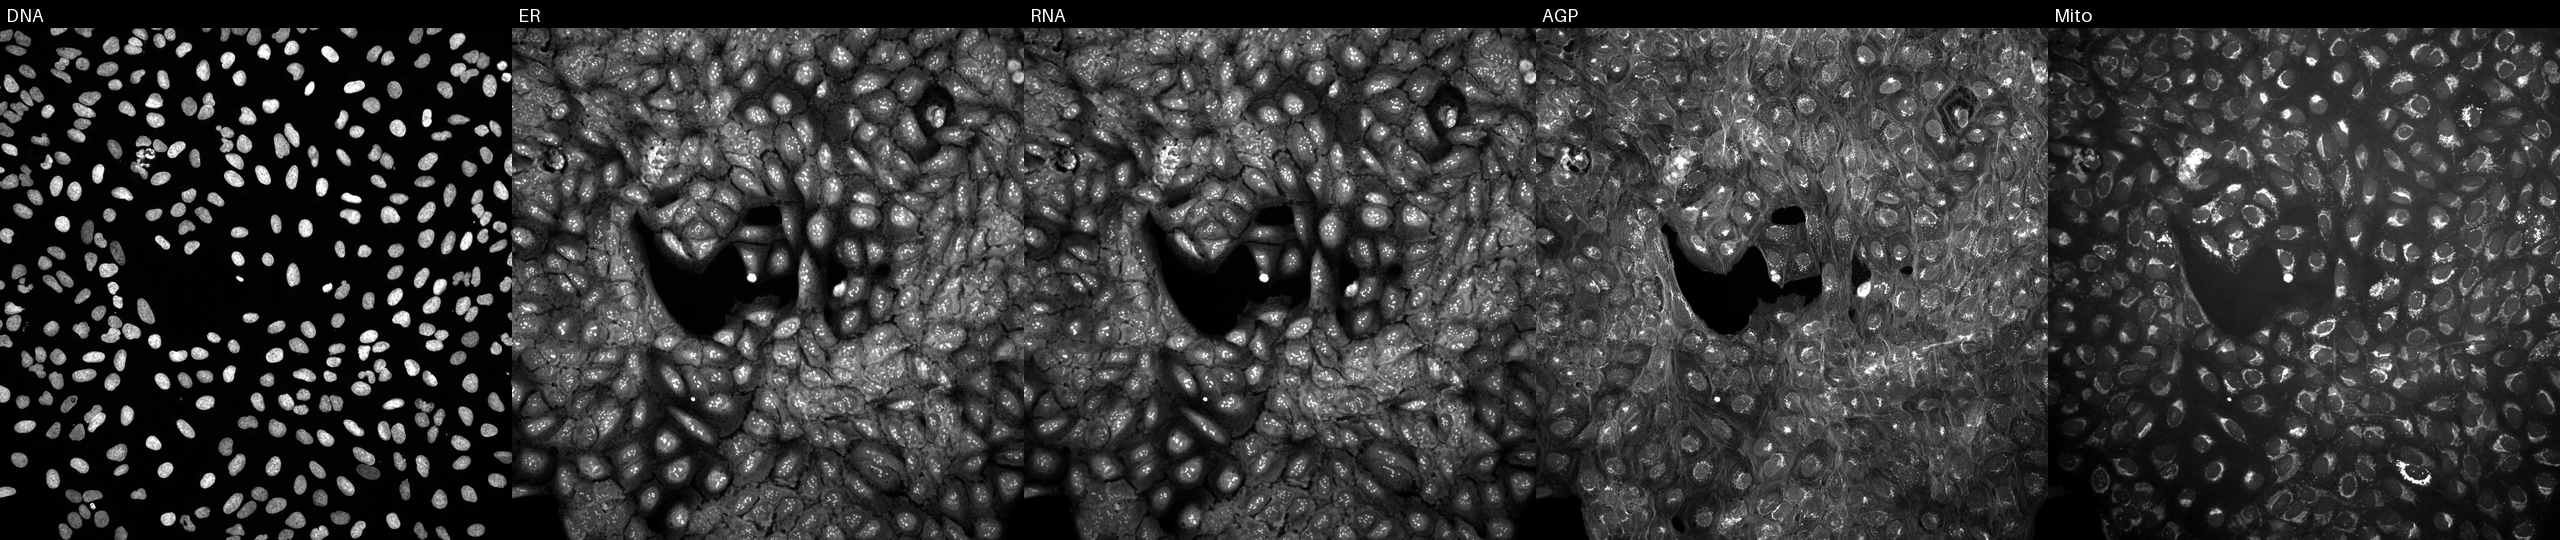
High-content fluorescence microscopy (Cell Painting). Cell line: U2OS. Perturbation: treated with a small-molecule compound (InChIKey JFFYOGWRKQKYPF-UHFFFAOYSA-N). Channels (left→right): DNA, ER, RNA, AGP, and Mito. Source 10, plate Dest210531-152149, well I08.